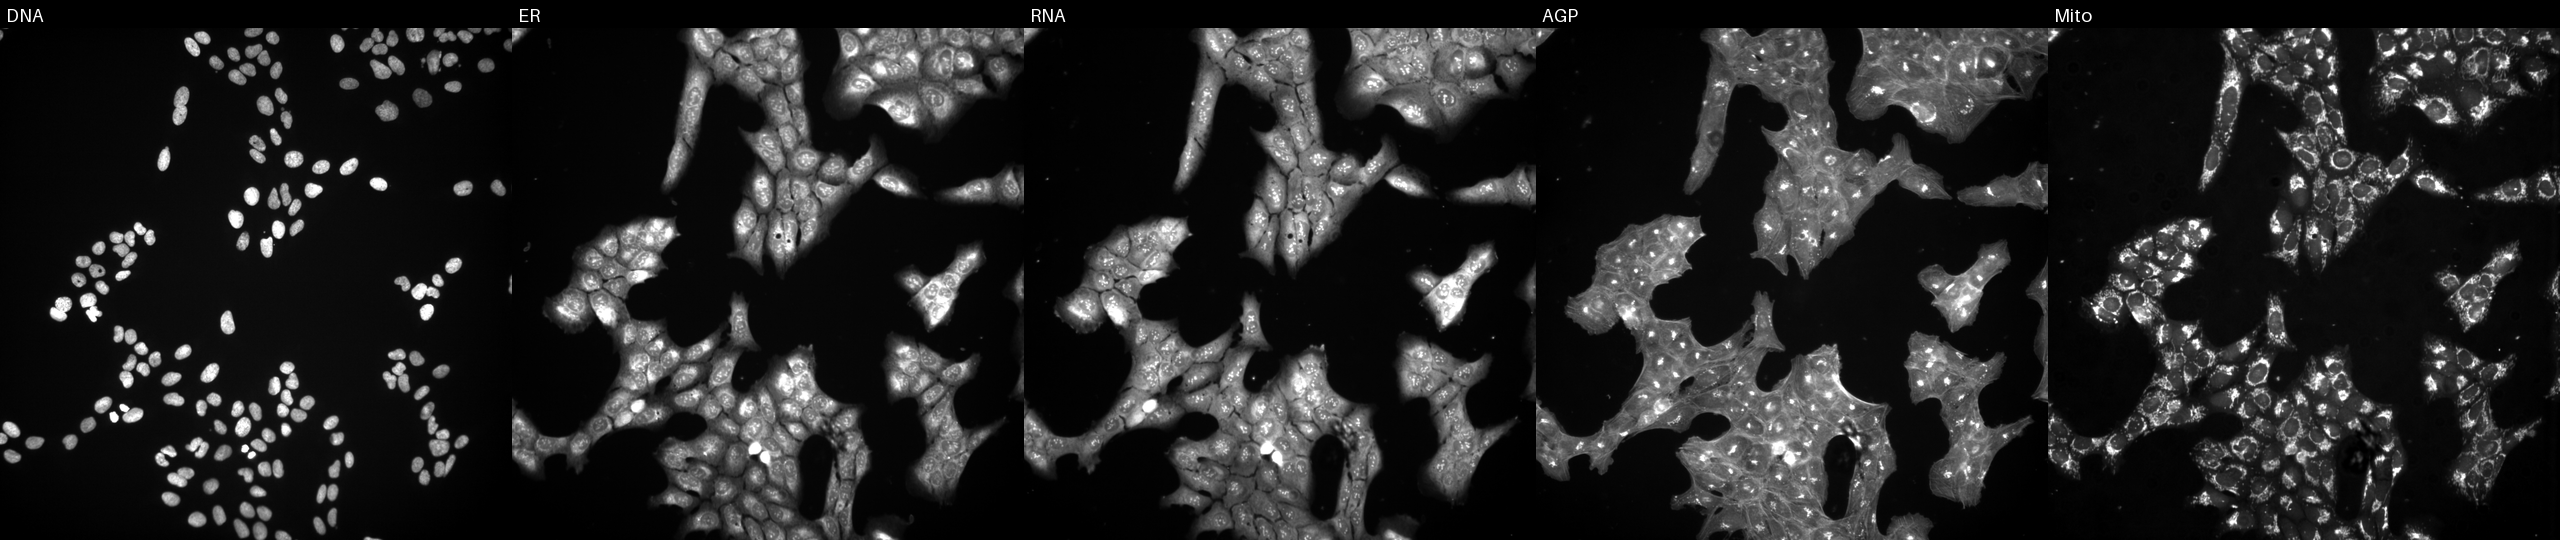
High-content fluorescence microscopy (Cell Painting). Cell line: U2OS. Perturbation: perturbed with a small-molecule compound (InChIKey CTYJZSIPFIWHBS-UHFFFAOYSA-N) (JUMP id JCP2022_013392). Panels show, left to right, DNA, ER, RNA, AGP, and Mito. Source 3, plate BR5867a3, well J14.